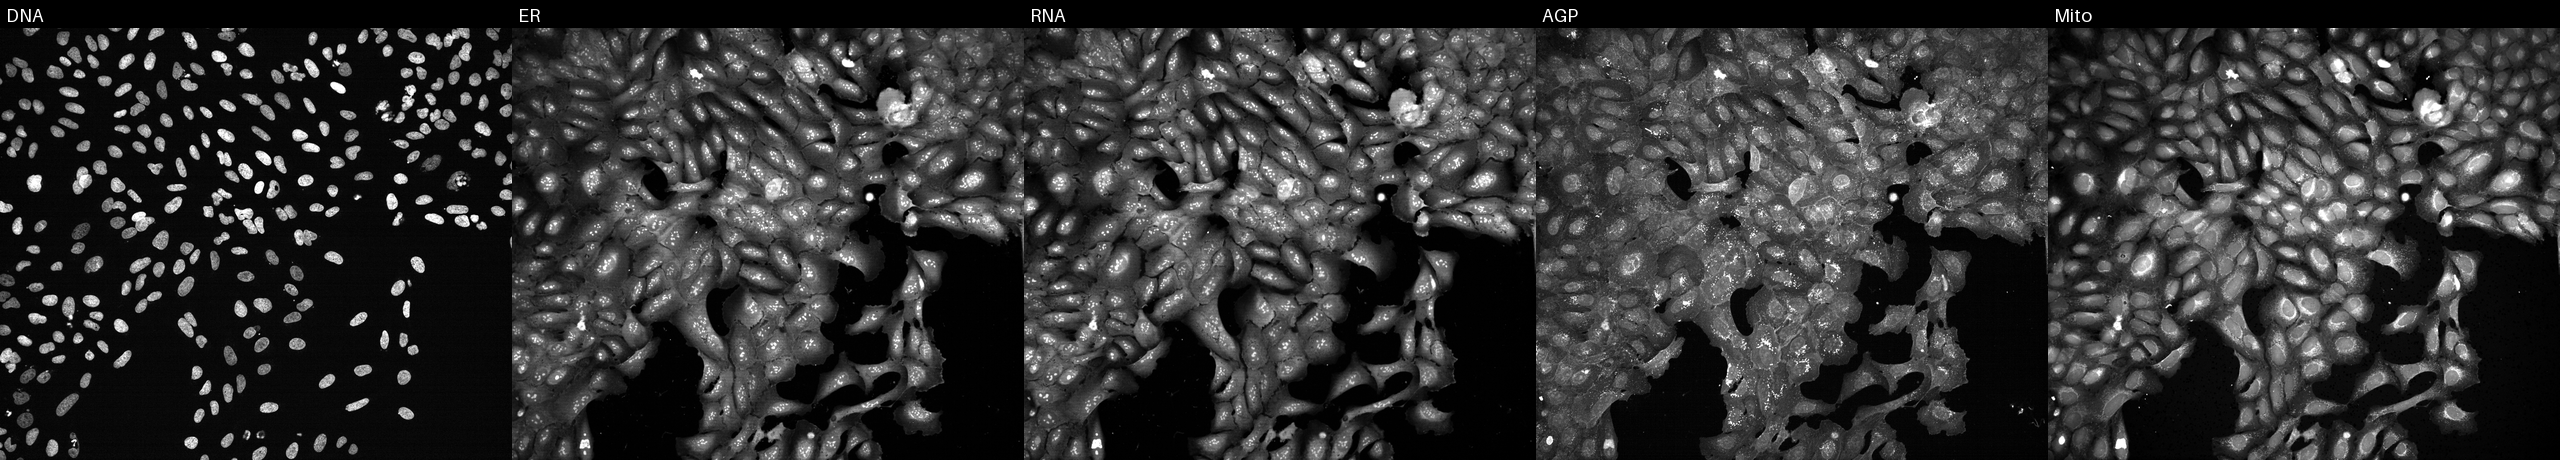
From left to right: DNA, ER, RNA, AGP, and Mito. U2OS osteosarcoma cells with SCD knocked out by CRISPR. Cell Painting assay, JUMP-CP dataset. Source 13, plate CP-CC9-R1-02, well G08.